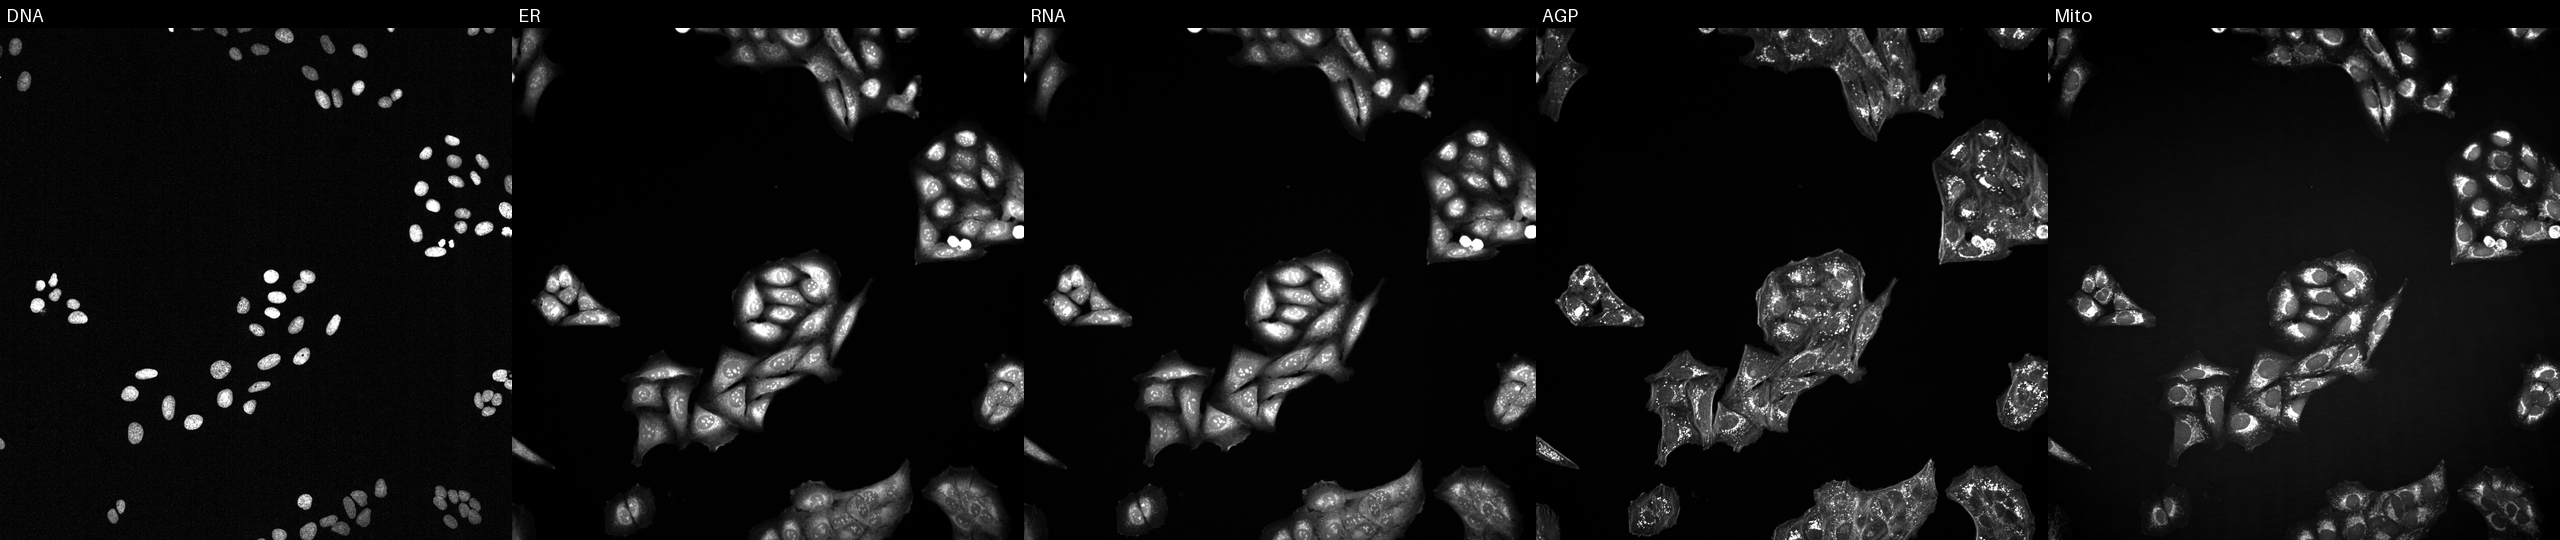
Five-channel Cell Painting image of U2OS cells perturbed with a small-molecule compound [SMILES: CC1(N2CCC(n3c(C4CCCNC4)nc4ccccc43)CC2)CCCCCCC1] (JUMP id JCP2022_014367). The five panels, left to right, show Hoechst 33342, concanavalin A, SYTO 14, phalloidin and WGA, MitoTracker.